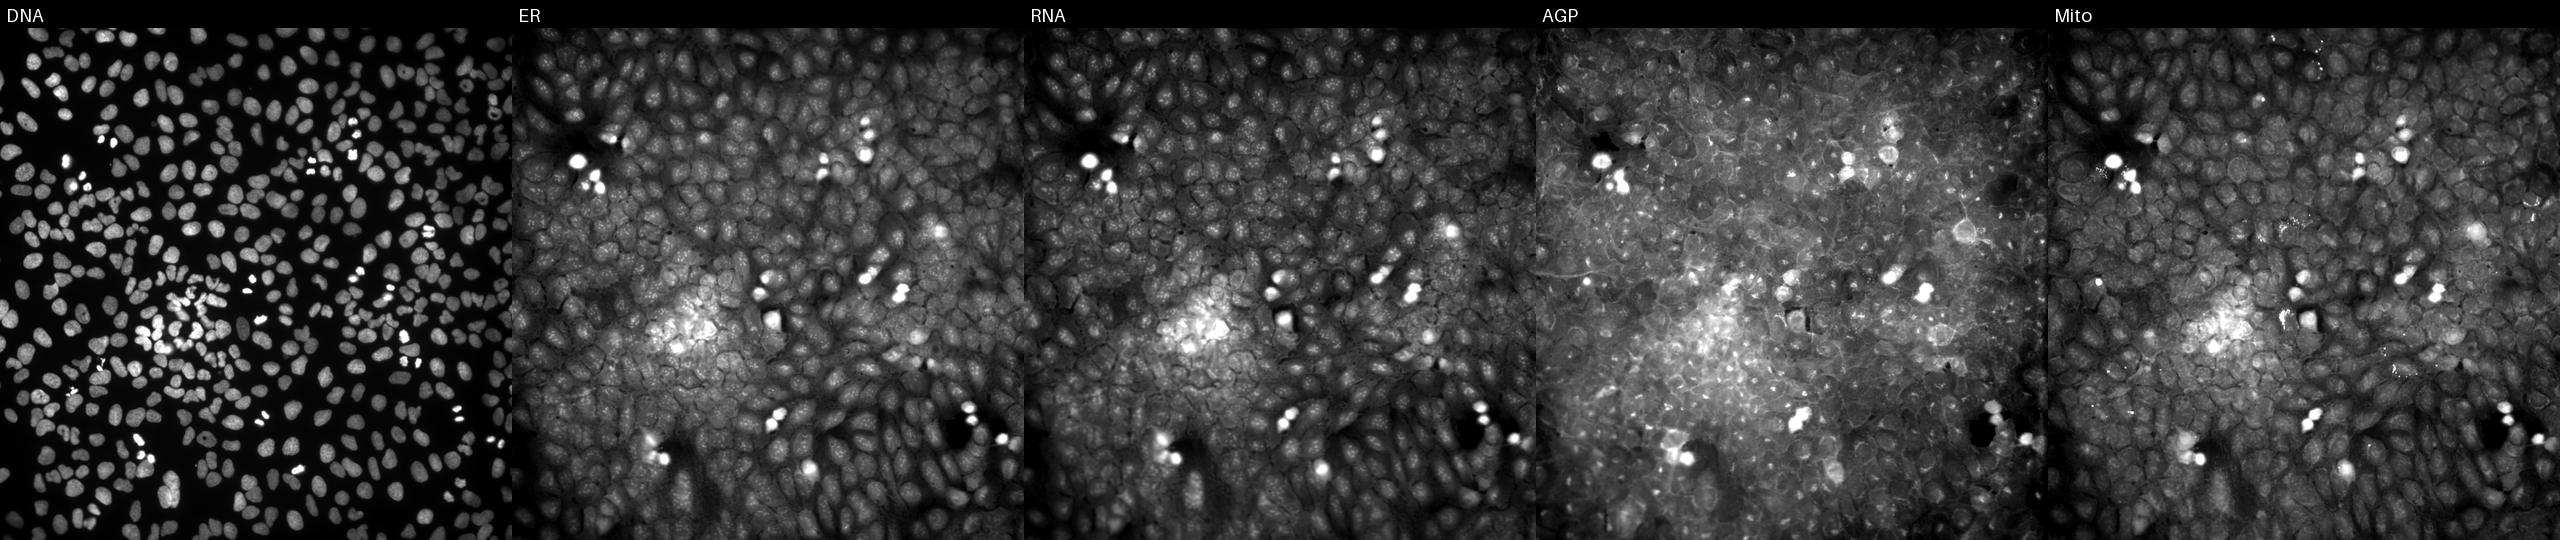
U2OS cells, Cell Painting assay, treated with a small-molecule compound (JUMP id JCP2022_000854). Panels show, left to right, DNA (nuclei); ER (endoplasmic reticulum); RNA (nucleoli and cytoplasmic RNA); AGP (actin cytoskeleton, Golgi, and plasma membrane); Mito (mitochondria). Each panel is percentile-stretched 16-bit fluorescence.